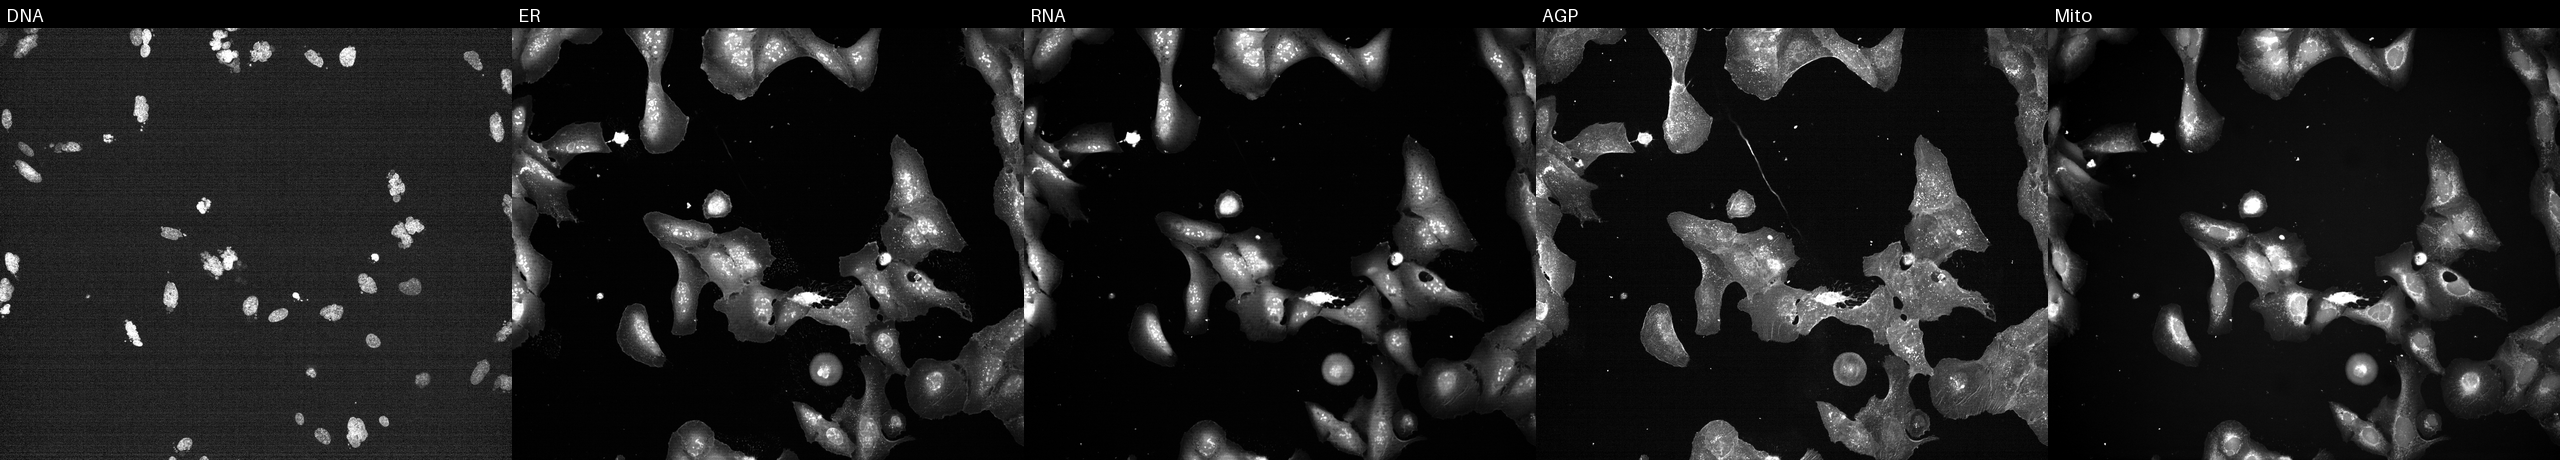
JUMP Cell Painting — TARGET2 plate. U2OS cells exposed to the positive-control compound AMG900 (JUMP id JCP2022_037716). The five panels, left to right, show DNA (nuclei); ER (endoplasmic reticulum); RNA (nucleoli and cytoplasmic RNA); AGP (actin cytoskeleton, Golgi, and plasma membrane); Mito (mitochondria). Source 7, plate CP1-SC1-25, well L15.